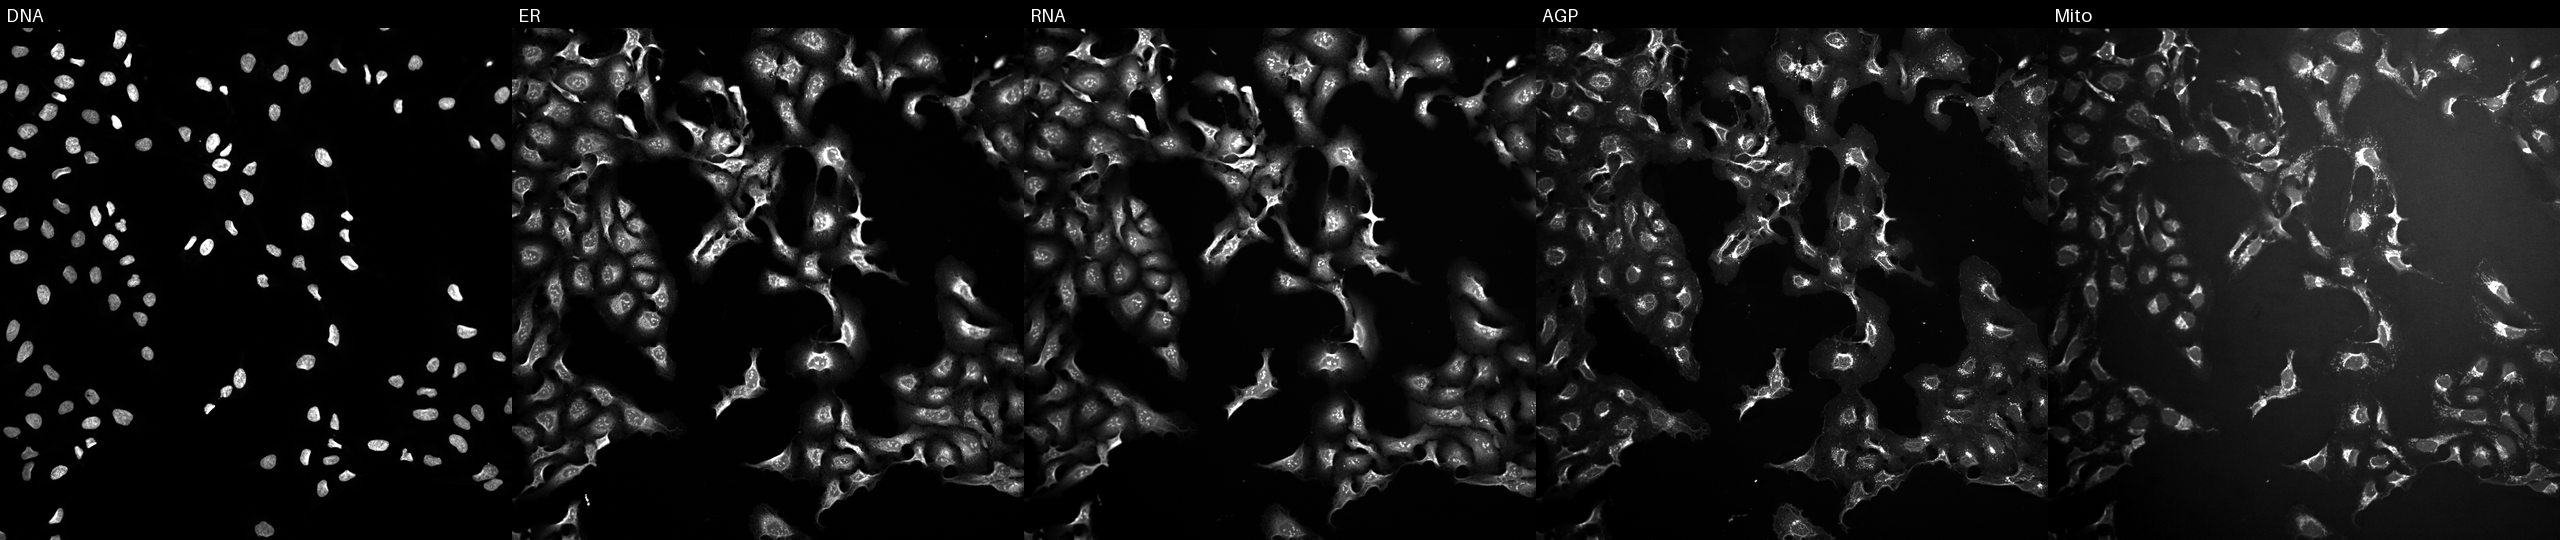
This image strip shows the five Cell Painting channels for a single field of U2OS cells perturbed with a small-molecule compound (InChIKey GDVRVPIXWXOKQO-UHFFFAOYSA-N) [SMILES: O=C(N=c1[nH]c(-c2ccncc2)cs1)NCc1cccc(O)c1]. Channels (left→right): Hoechst 33342, concanavalin A, SYTO 14, phalloidin and WGA, MitoTracker.